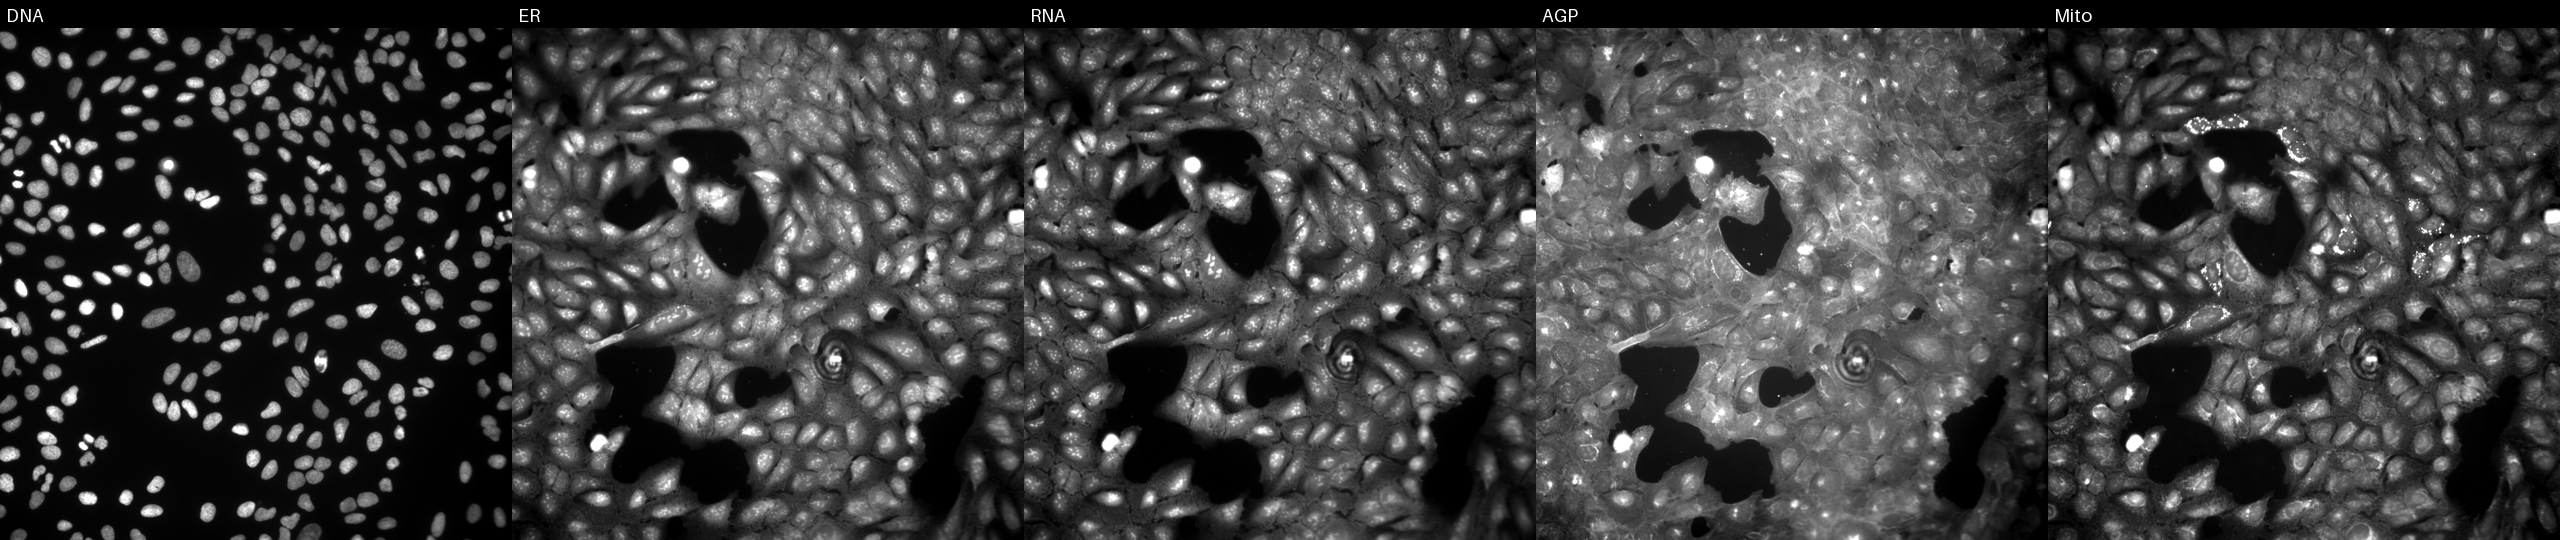
U2OS cells, Cell Painting assay, treated with a small-molecule compound (InChIKey YDJBOMLTXNLGNI-UHFFFAOYSA-N) [SMILES: CCOC(=O)c1c(NC(=O)c2ccc(OC)cc2)sc2c1CCCCC2] (JUMP id JCP2022_107733). The five panels, left to right, show DNA (nuclei); ER (endoplasmic reticulum); RNA (nucleoli and cytoplasmic RNA); AGP (actin cytoskeleton, Golgi, and plasma membrane); Mito (mitochondria). Each panel is percentile-stretched 16-bit fluorescence.